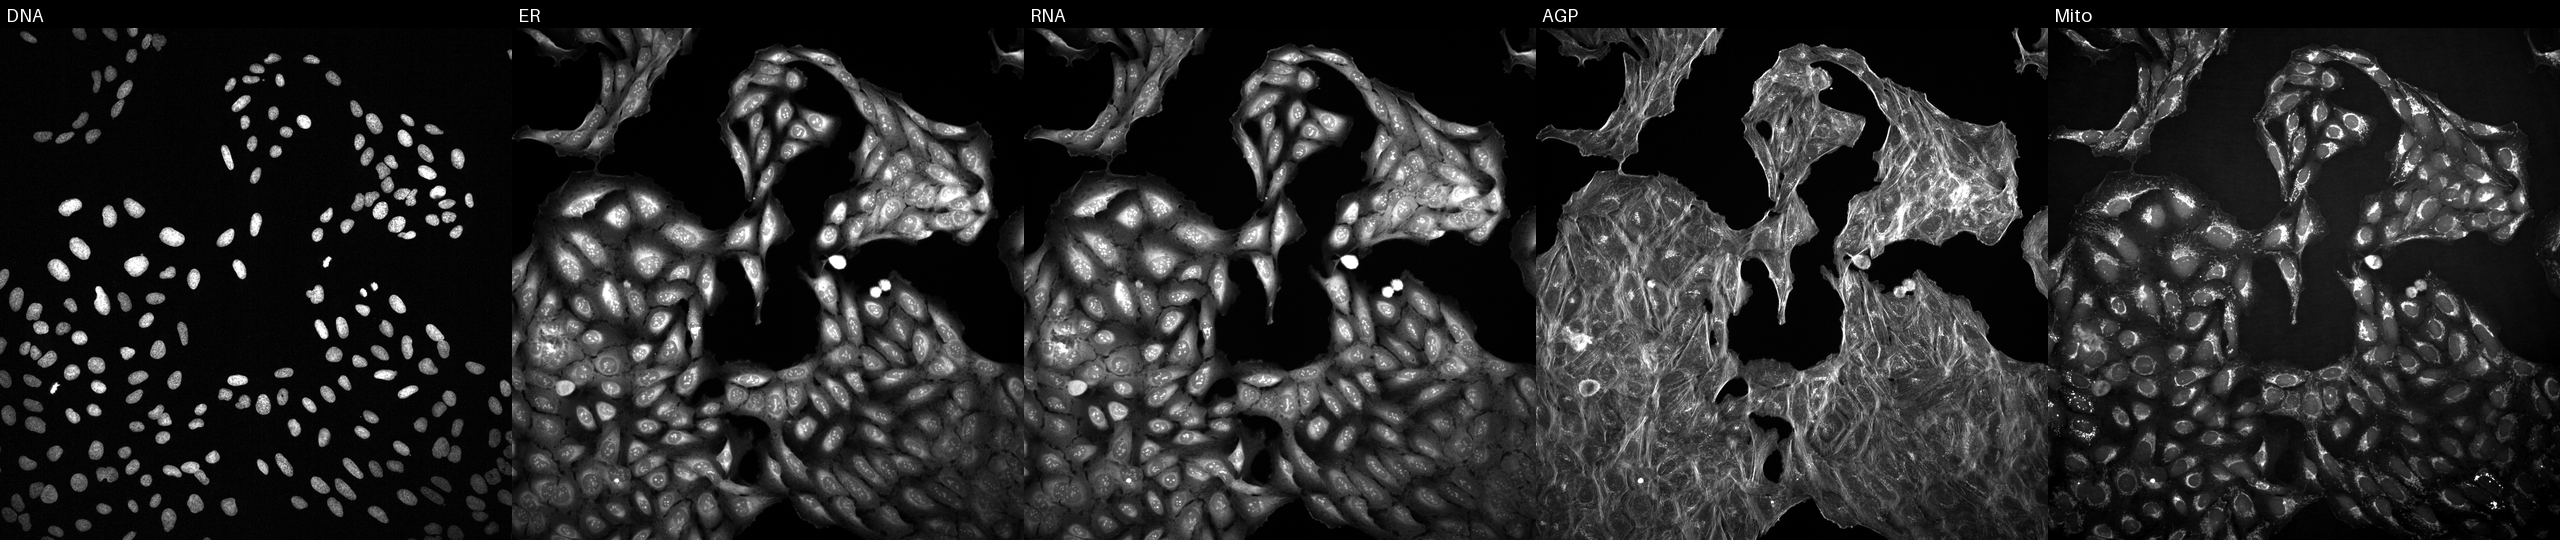
U2OS cells, Cell Painting assay, exposed to a small-molecule compound. The five panels, left to right, show DNA (nuclei); ER (endoplasmic reticulum); RNA (nucleoli and cytoplasmic RNA); AGP (actin cytoskeleton, Golgi, and plasma membrane); Mito (mitochondria). Each panel is percentile-stretched 16-bit fluorescence. Source 2, plate 1053601756, well I18.